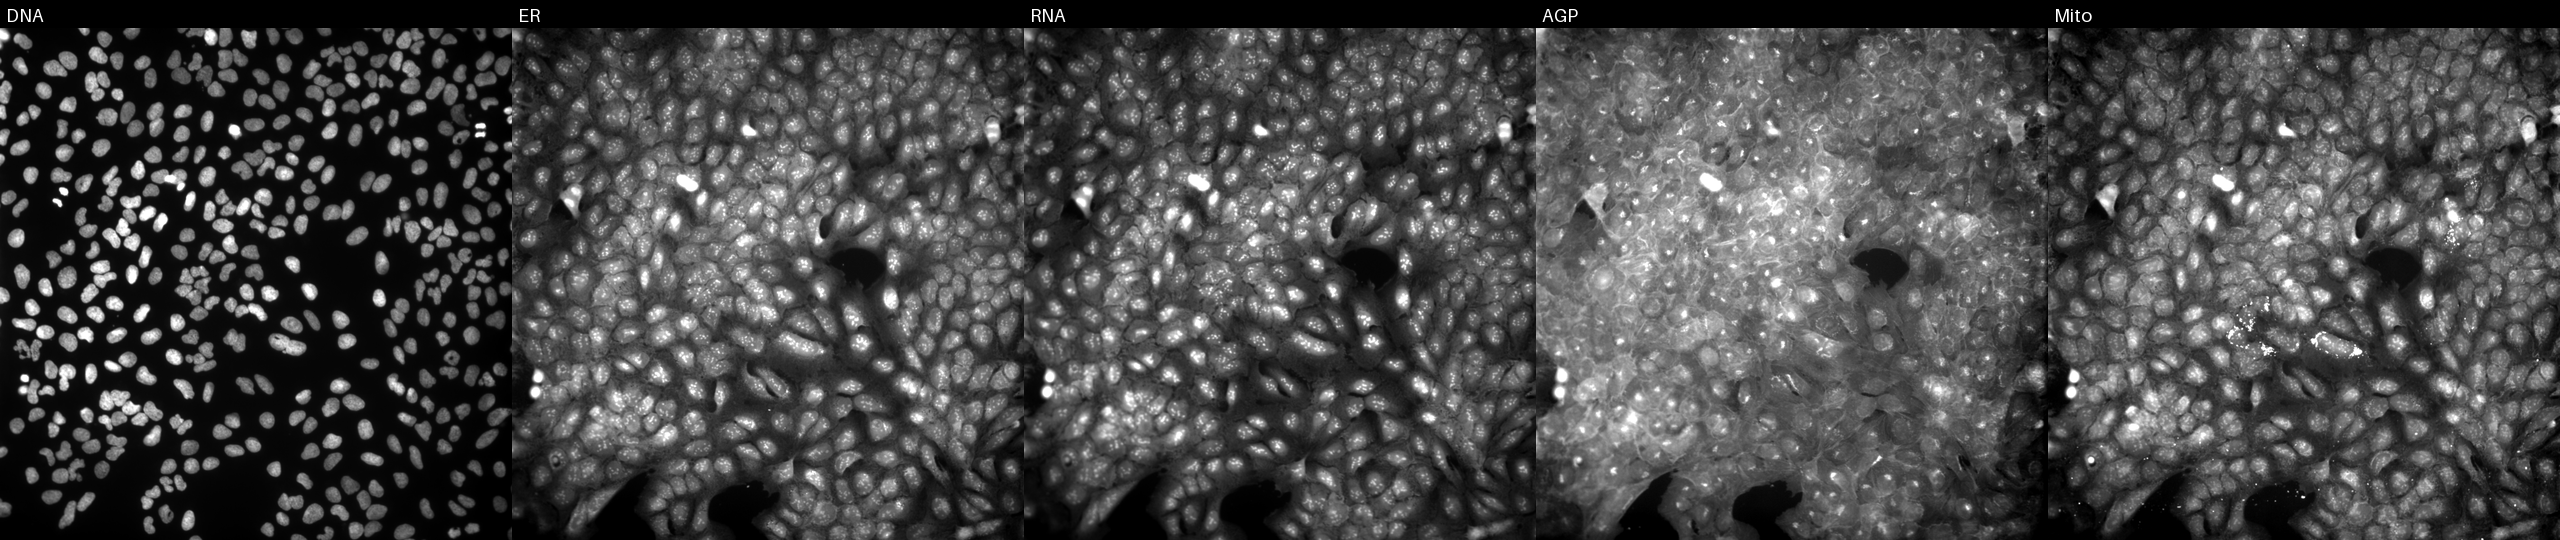
U2OS cells, Cell Painting assay, exposed to a small-molecule compound (InChIKey WPJFZHDQSPUZDP-UHFFFAOYSA-N). The five panels, left to right, show Hoechst 33342, concanavalin A, SYTO 14, phalloidin and WGA, MitoTracker. Each panel is percentile-stretched 16-bit fluorescence. Source 9, plate GR00003382, well Q18.